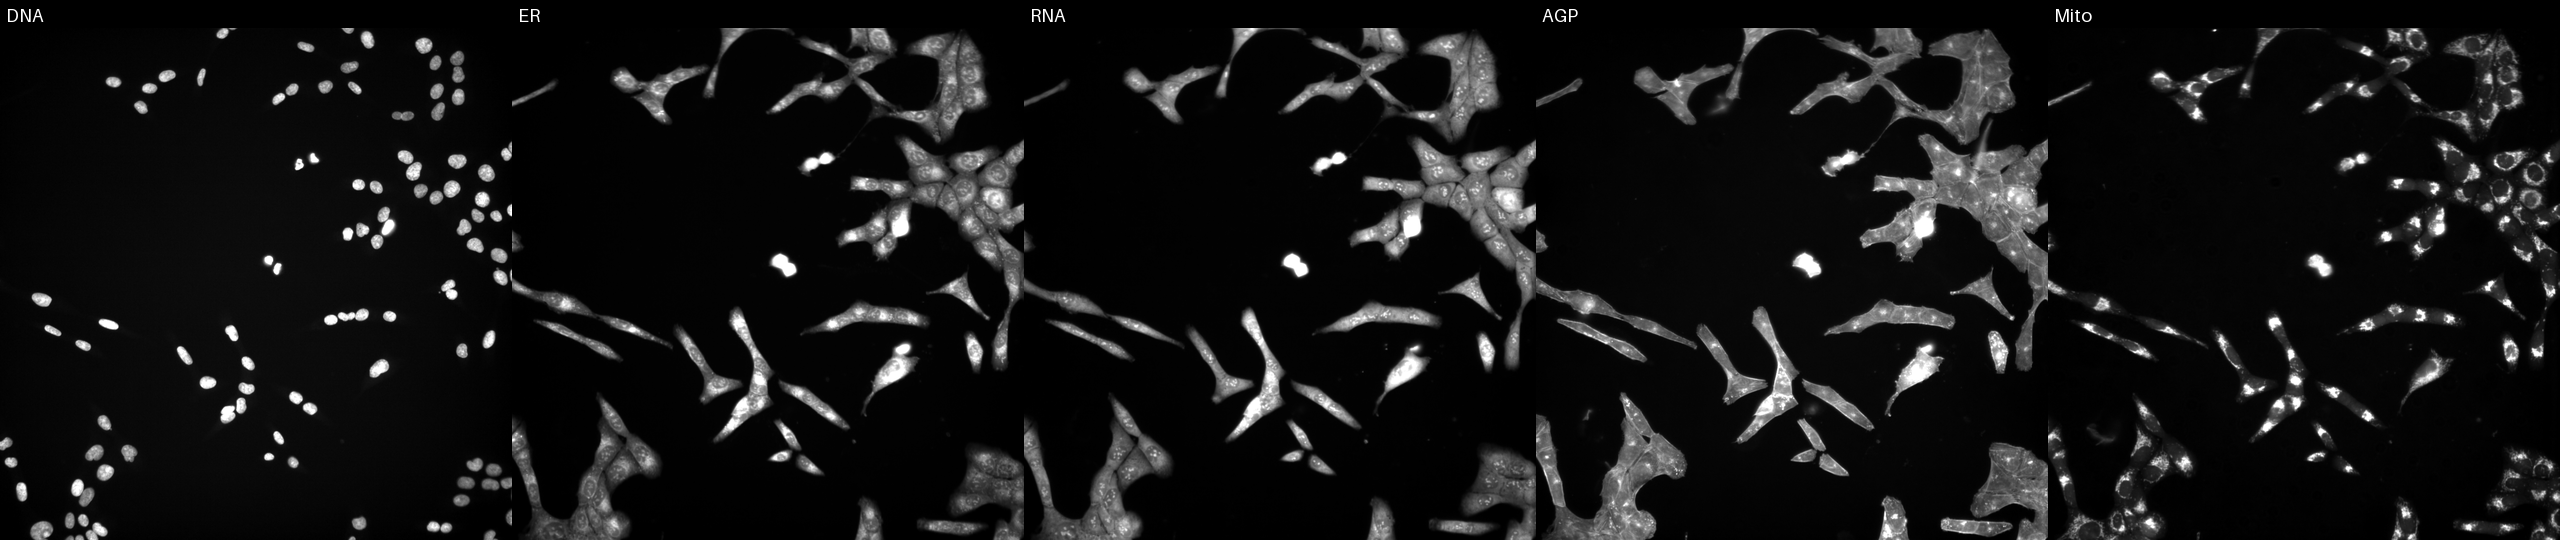
U2OS cells, Cell Painting assay, exposed to a small-molecule compound (JUMP id JCP2022_042332). From left to right: Hoechst 33342, concanavalin A, SYTO 14, phalloidin and WGA, MitoTracker. Each panel is percentile-stretched 16-bit fluorescence. Source 3, plate JCPQC051, well C10.